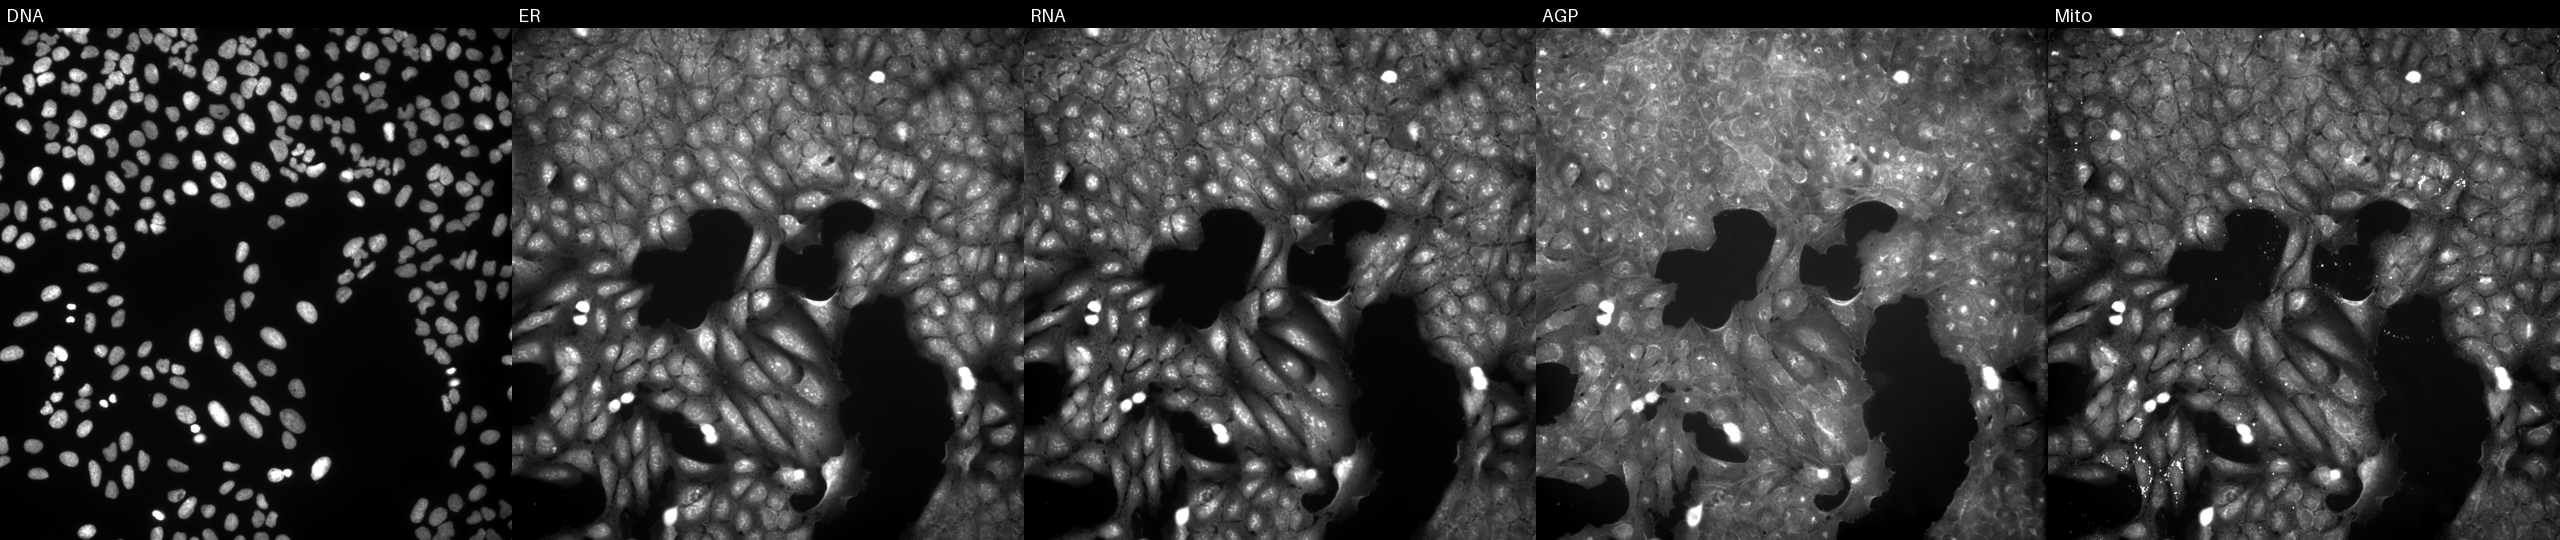
High-content fluorescence microscopy (Cell Painting). Cell line: U2OS. Perturbation: perturbed with a small-molecule compound. Channels (left→right): Hoechst 33342, concanavalin A, SYTO 14, phalloidin and WGA, MitoTracker.